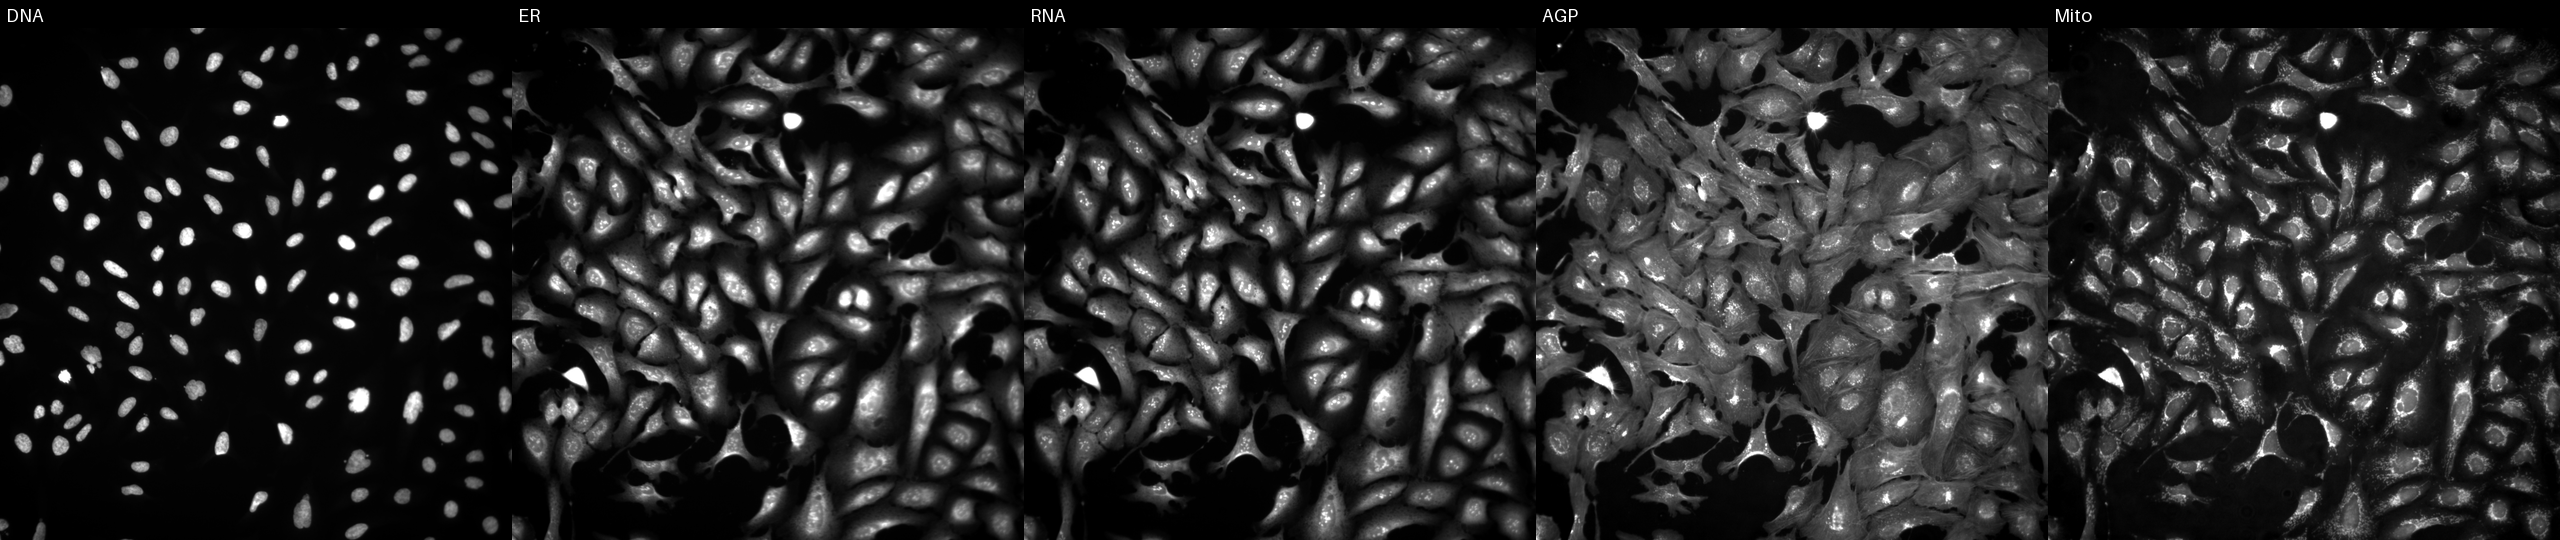
High-content fluorescence microscopy (Cell Painting). Cell line: U2OS. Perturbation: in an empty control well (no perturbation). Panels show, left to right, DNA, ER, RNA, AGP, and Mito.